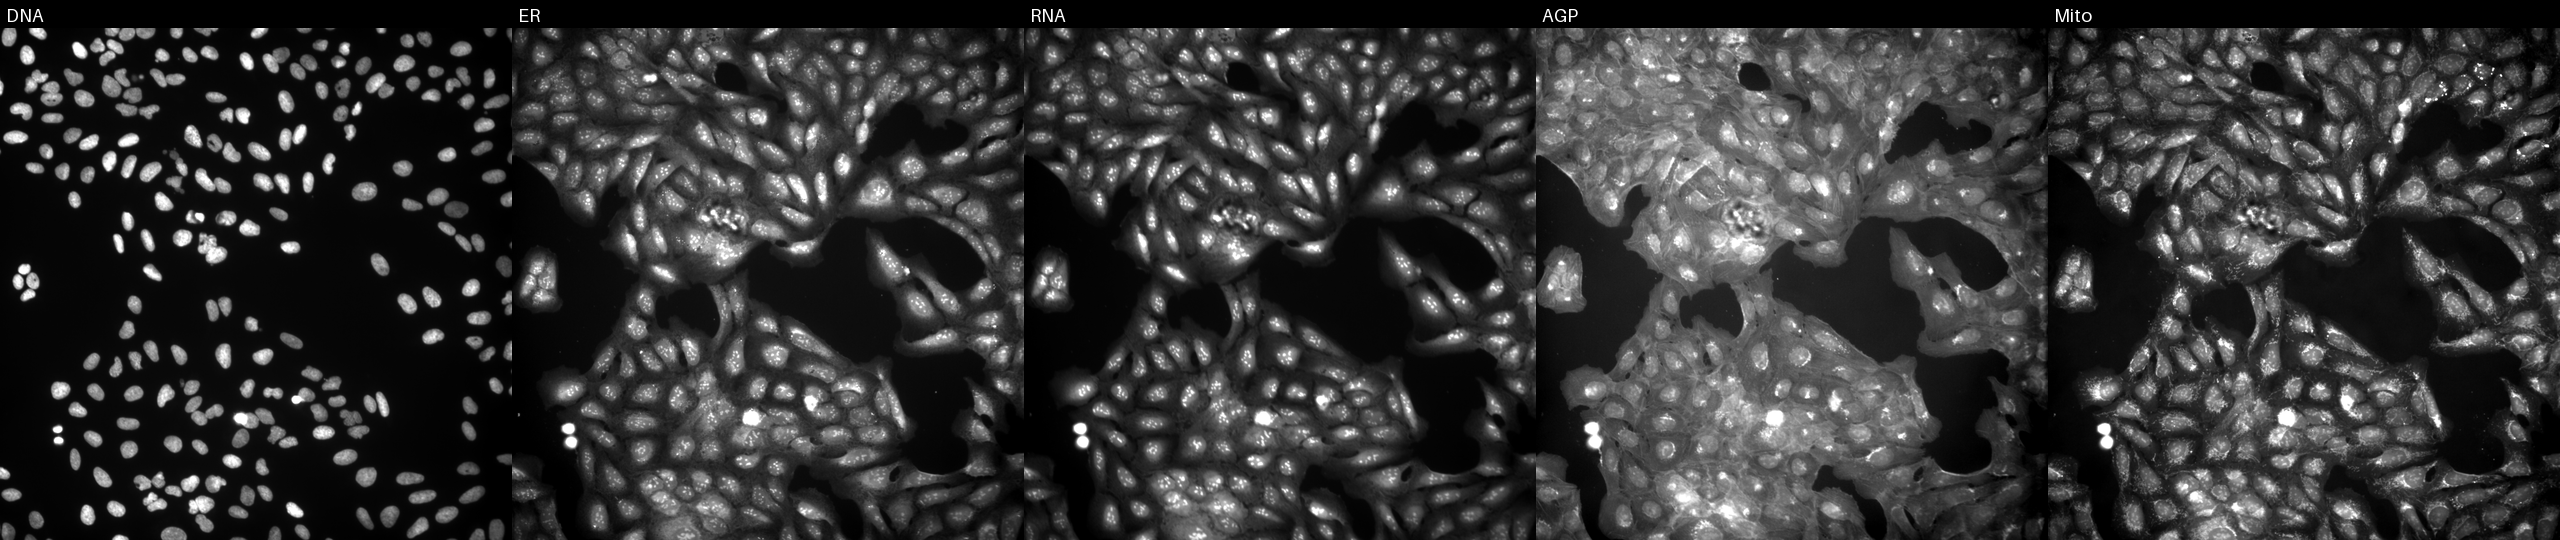
U2OS cells, Cell Painting assay, perturbed with a small-molecule compound (InChIKey BDHNDBUMWWYHMO-UHFFFAOYSA-N) [SMILES: CCCN1CC(=Cc2ccc3c(c2)OCO3)C(=O)C(=Cc2ccc3c(c2)OCO3)C1] (JUMP id JCP2022_005585). The five panels, left to right, show DNA, ER, RNA, AGP, and Mito. Each panel is percentile-stretched 16-bit fluorescence.